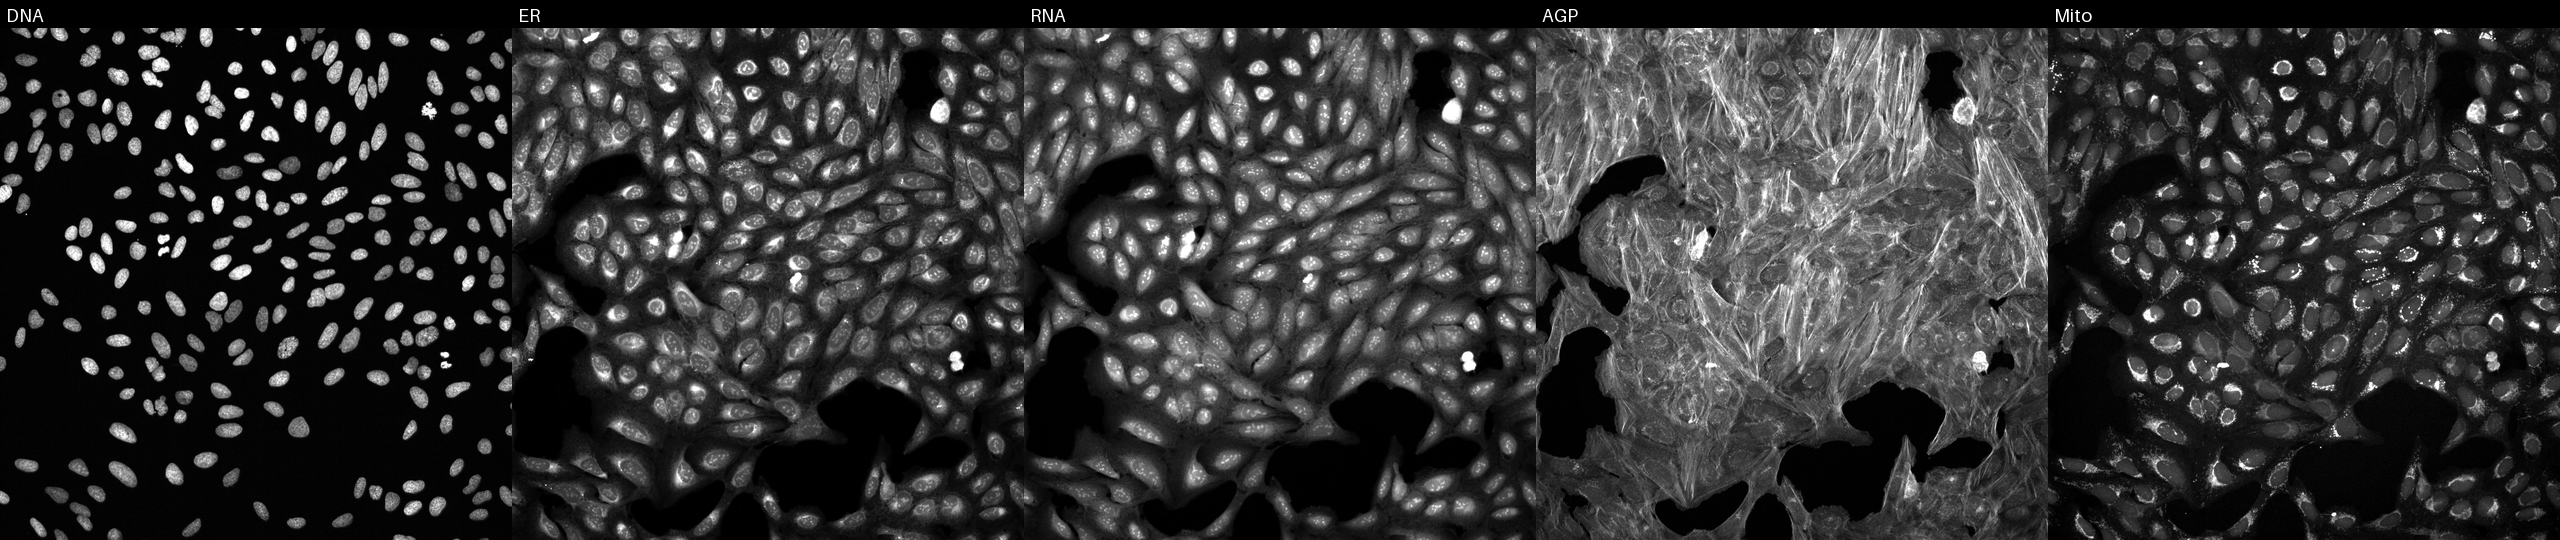
JUMP Cell Painting — COMPOUND plate. U2OS cells exposed to a small-molecule compound (InChIKey DKBSKNAKVNWVAU-UHFFFAOYSA-N) (JUMP id JCP2022_016424). Panels show, left to right, DNA, ER, RNA, AGP, and Mito. Source 6, plate 110000293082, well O15.